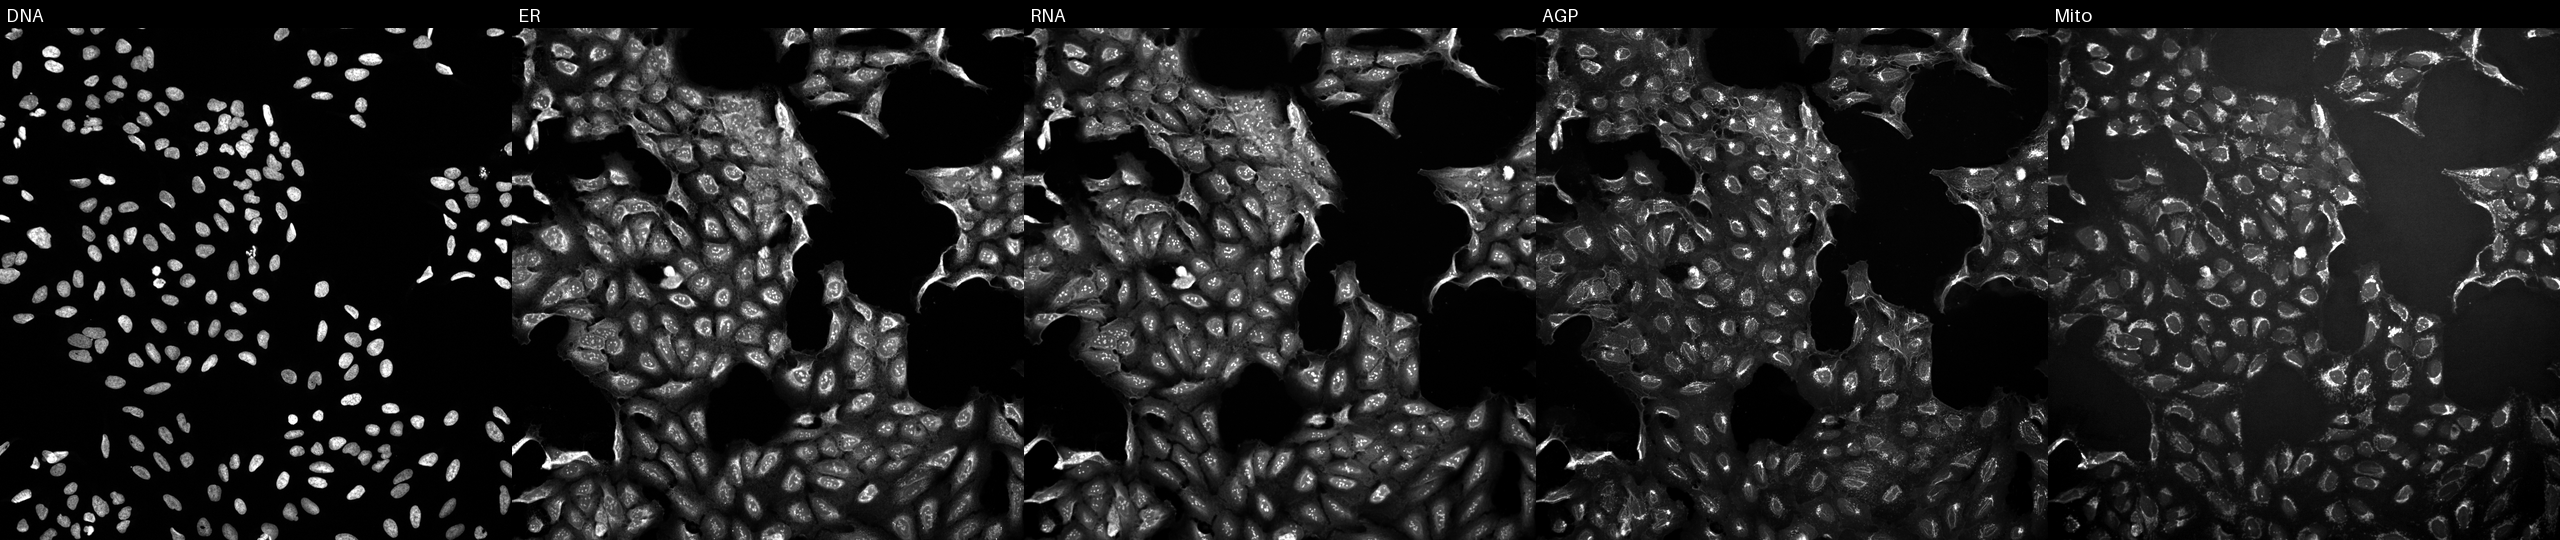
JUMP Cell Painting — TARGET2 plate. U2OS cells exposed to DMSO alone as a negative control. The five panels, left to right, show DNA, ER, RNA, AGP, and Mito.